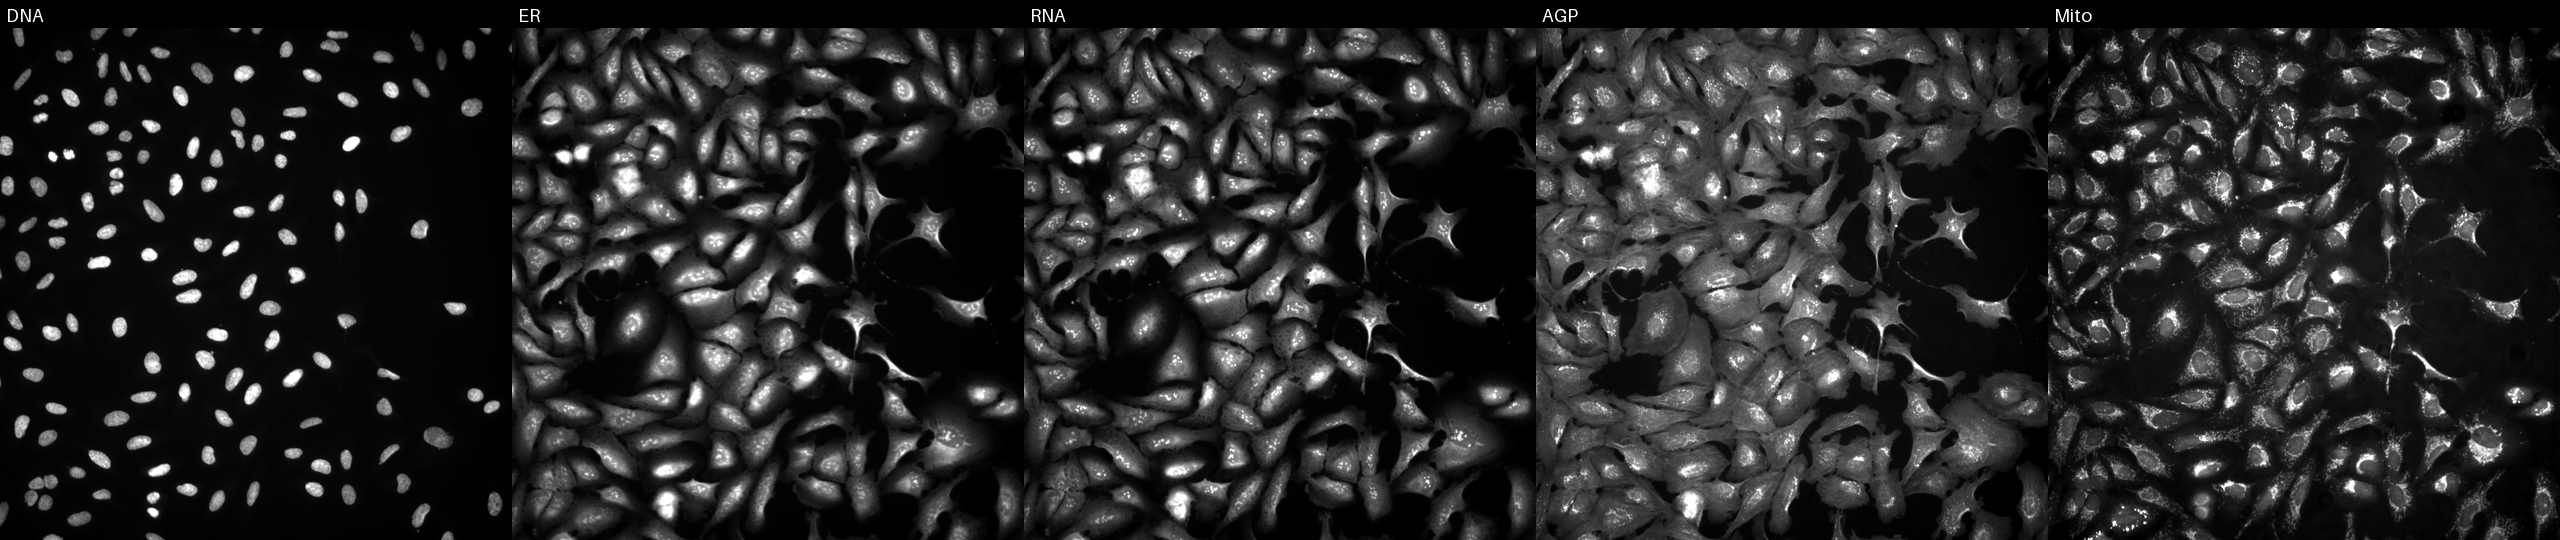
Five-channel Cell Painting image of U2OS cells overexpressing COX6B1 via ORF transduction (JUMP id JCP2022_900324). The five panels, left to right, show DNA, ER, RNA, AGP, and Mito.